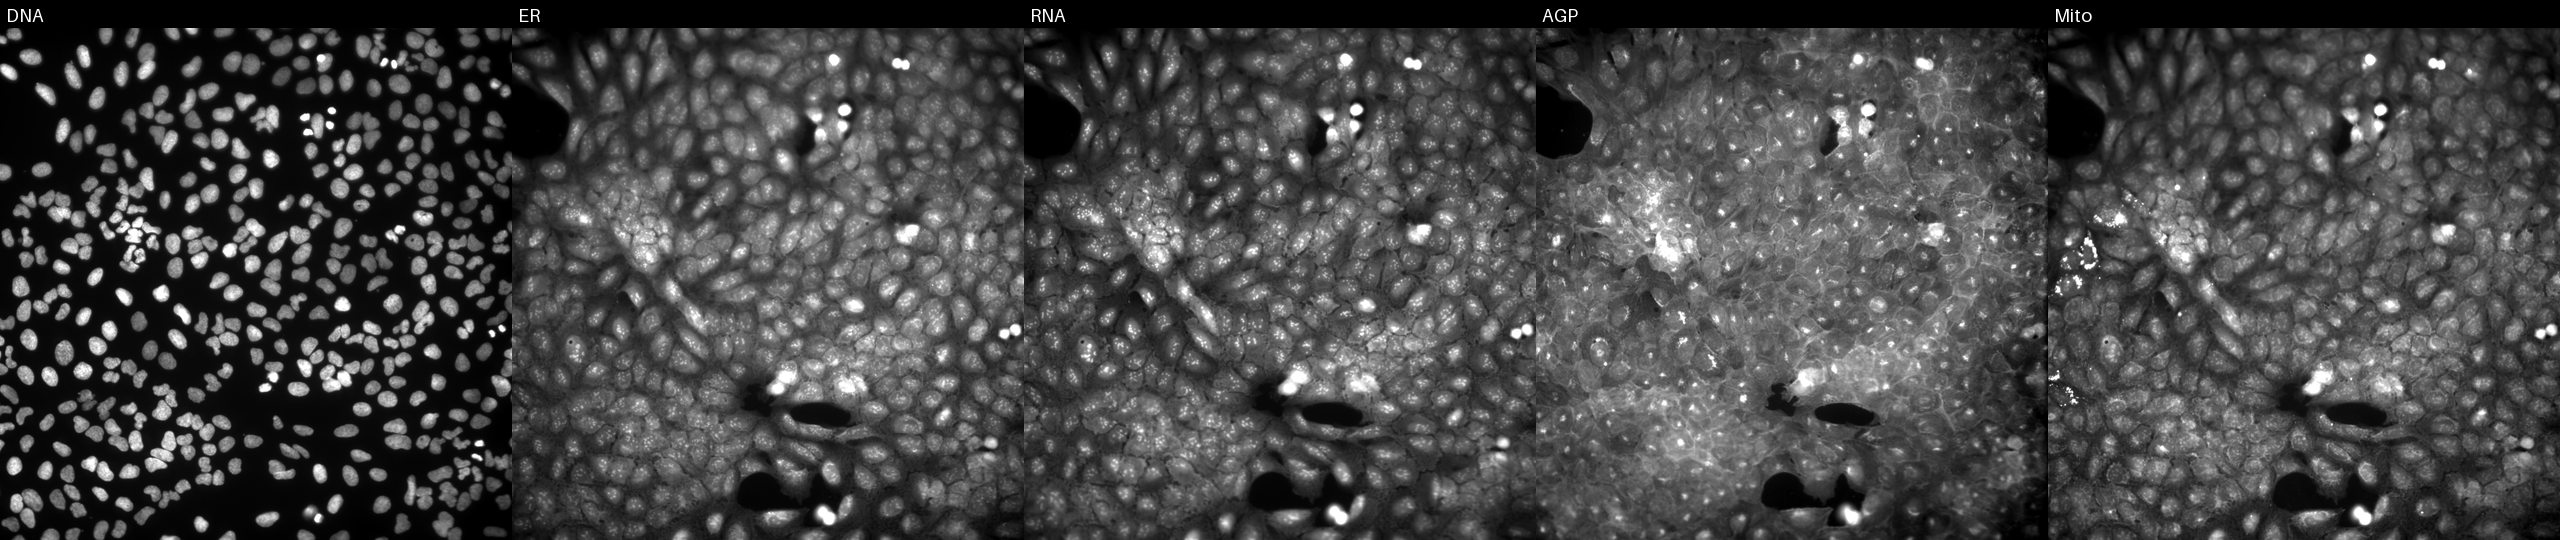
U2OS cells, Cell Painting assay, perturbed with a small-molecule compound (JUMP id JCP2022_029471). The five panels, left to right, show DNA, ER, RNA, AGP, and Mito. Each panel is percentile-stretched 16-bit fluorescence. Source 9, plate GR00003381, well AD20.